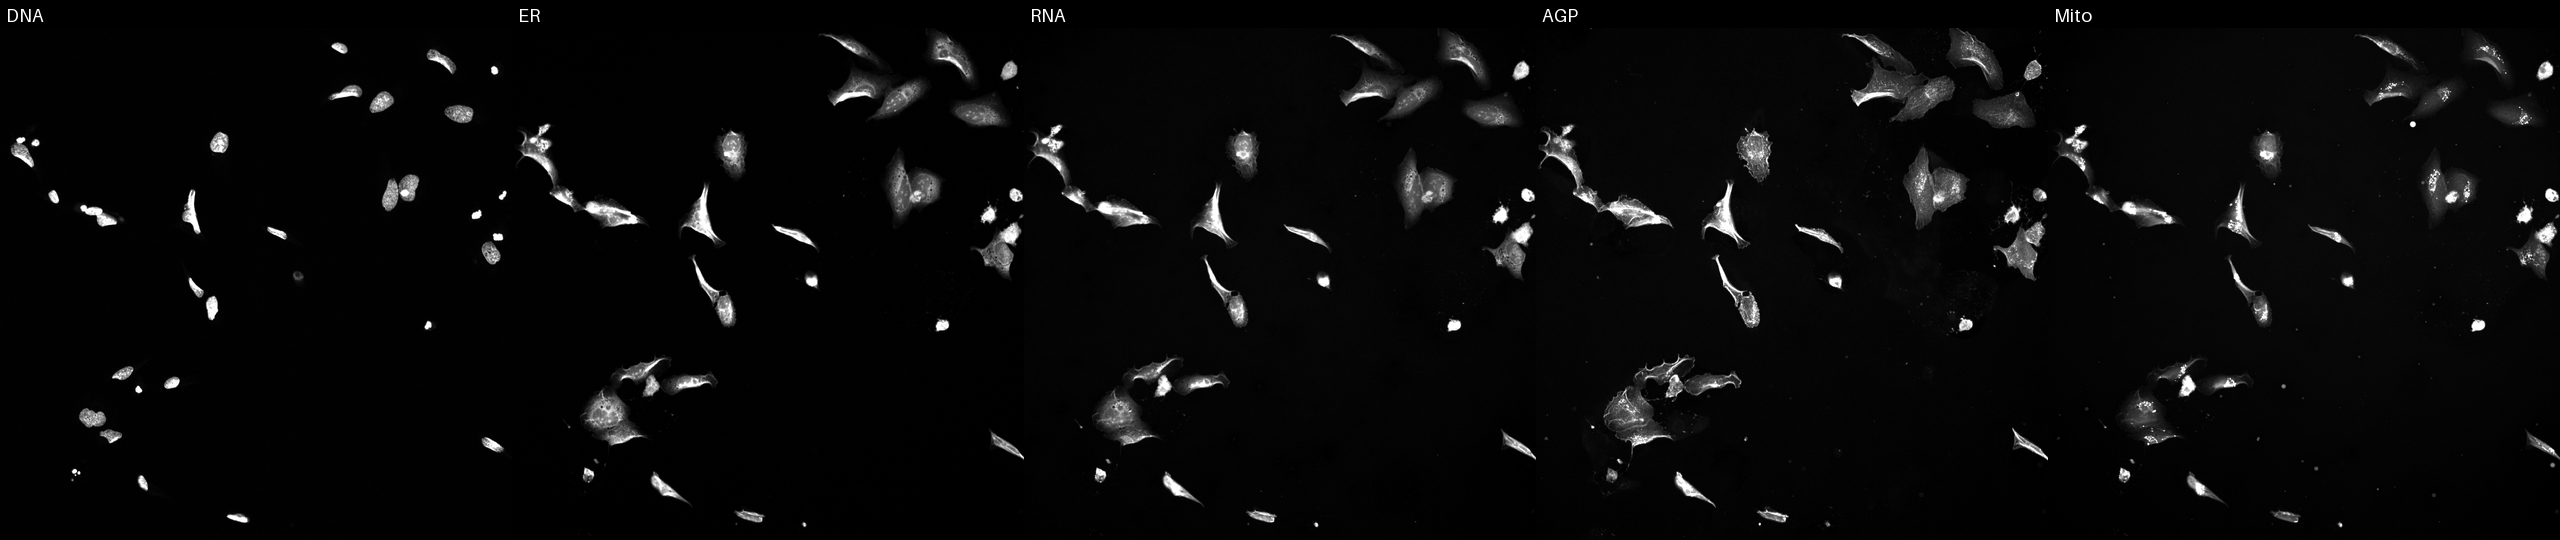
U2OS cells, Cell Painting assay, perturbed with a small-molecule compound [SMILES: C=C(NC(=O)C(=C)NC(=O)c1csc(C2=NC3c4csc(n4)C4NC(=O)c5csc(n5)C(C(C)(O)C(C)O)NC(=O)C5CSC(=N5)C(=CC)NC(=O)C(C(C)O)NC(=O)c5csc(n5)C3(CC2)NC(=O)C(C)NC(=O)C(=C)NC(=O)C(C)NC(=O)C(C(C)CC)Nc2ccc3c(c2O)NC(=CC3C(C)O)C(=O)OC4C)n1)C(N)=O]. From left to right: DNA, ER, RNA, AGP, and Mito. Each panel is percentile-stretched 16-bit fluorescence. Source 5, plate ACPJUM051, well J02.